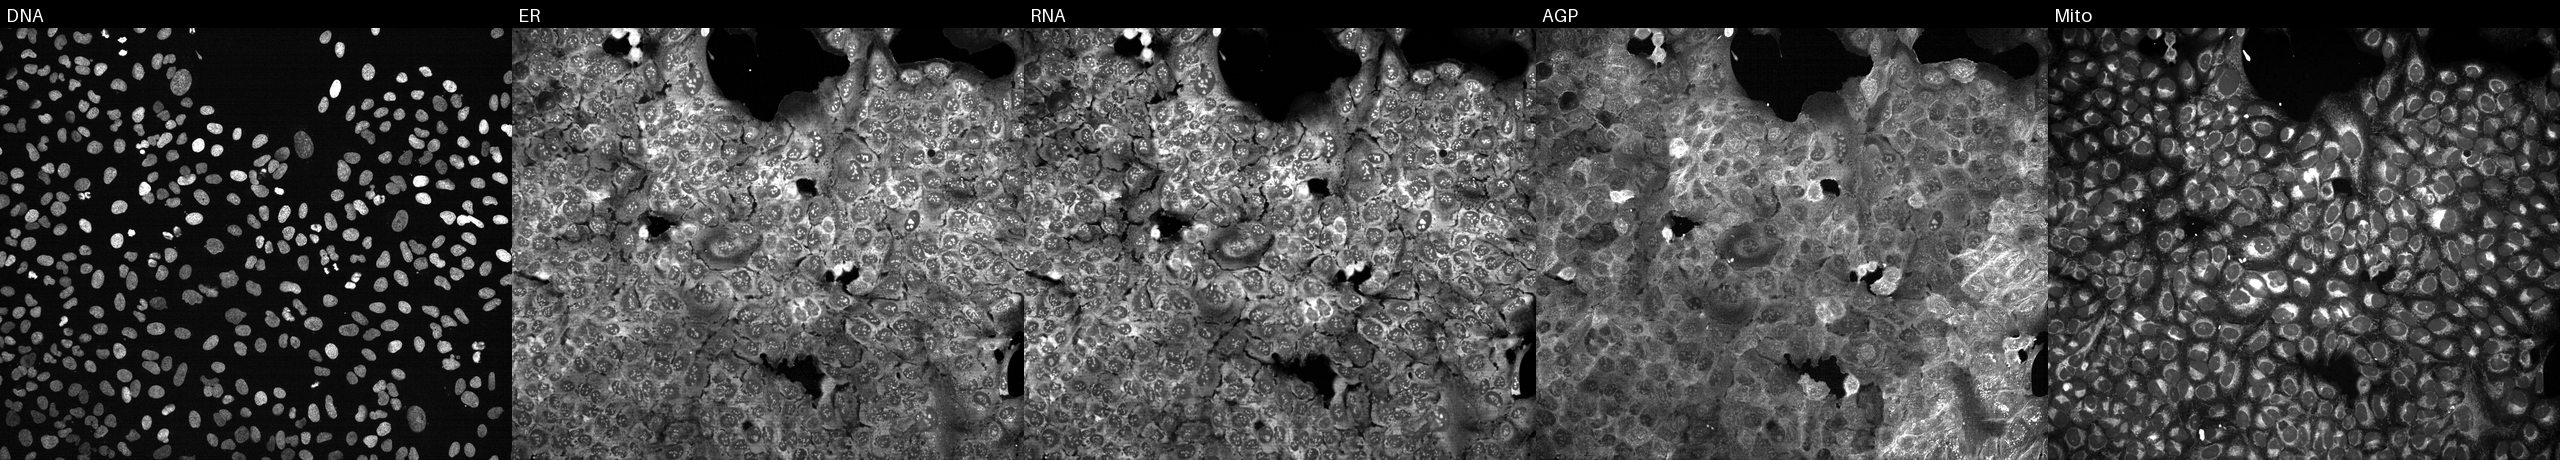
From left to right: Hoechst 33342, concanavalin A, SYTO 14, phalloidin and WGA, MitoTracker. U2OS osteosarcoma cells following CRISPR knockout of RAP2C. Cell Painting assay, JUMP-CP dataset.